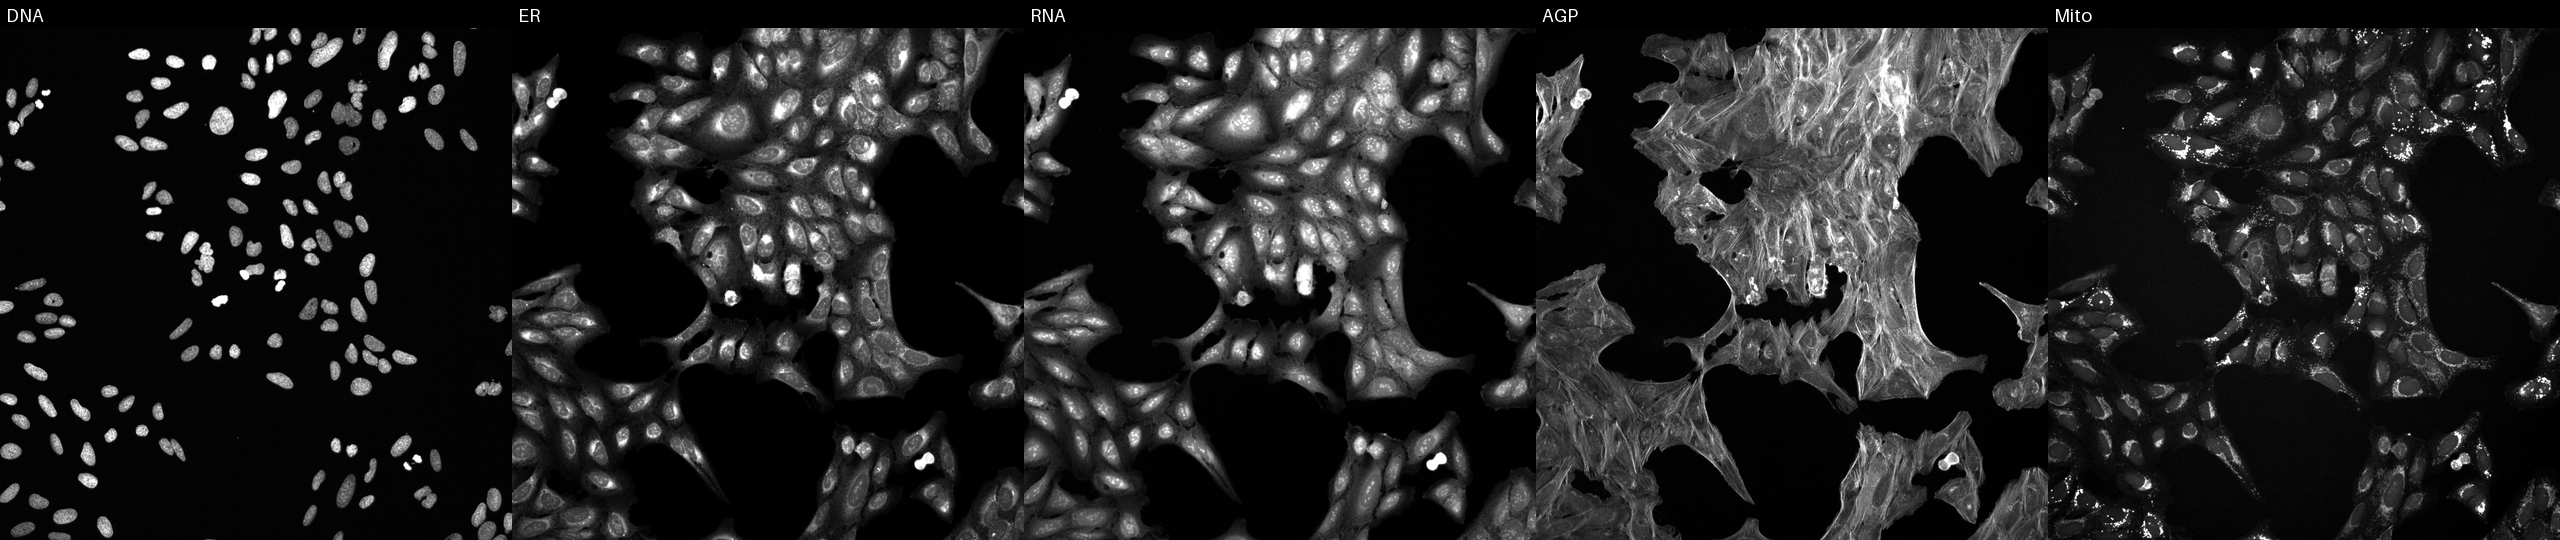
This image strip shows the five Cell Painting channels for a single field of U2OS cells exposed to a small-molecule compound (InChIKey AZYDQCGCBQYFSE-UHFFFAOYSA-N) (JUMP id JCP2022_004940). Channels (left→right): DNA, ER, RNA, AGP, and Mito.